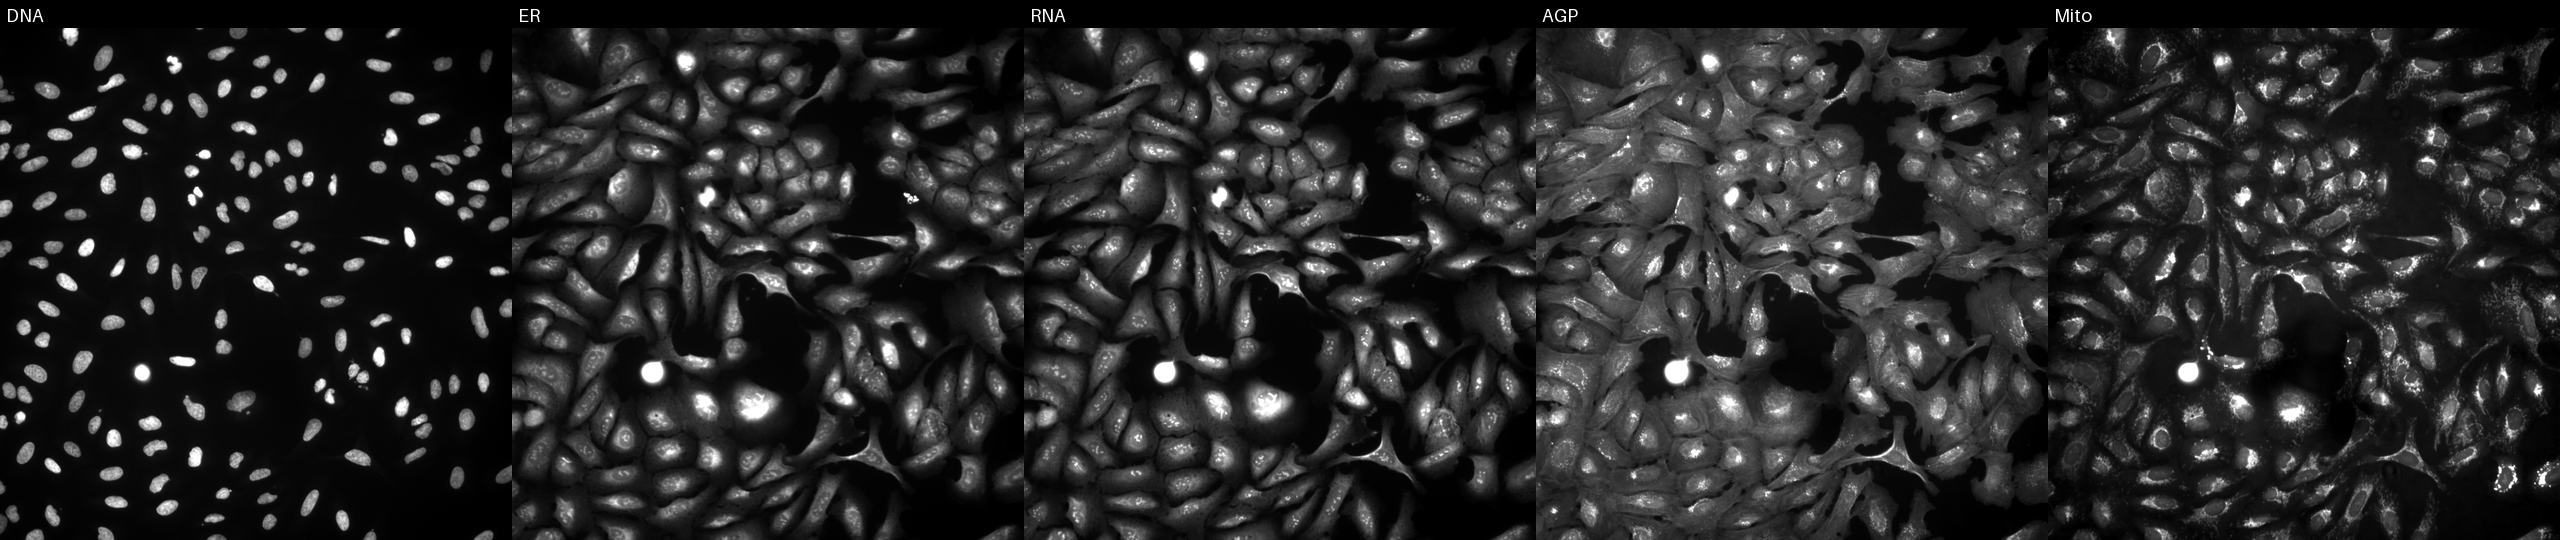
JUMP Cell Painting — ORF plate. U2OS cells with RNF139 overexpressed (ORF) (JUMP id JCP2022_907274). Channels (left→right): DNA (nuclei); ER (endoplasmic reticulum); RNA (nucleoli and cytoplasmic RNA); AGP (actin cytoskeleton, Golgi, and plasma membrane); Mito (mitochondria).